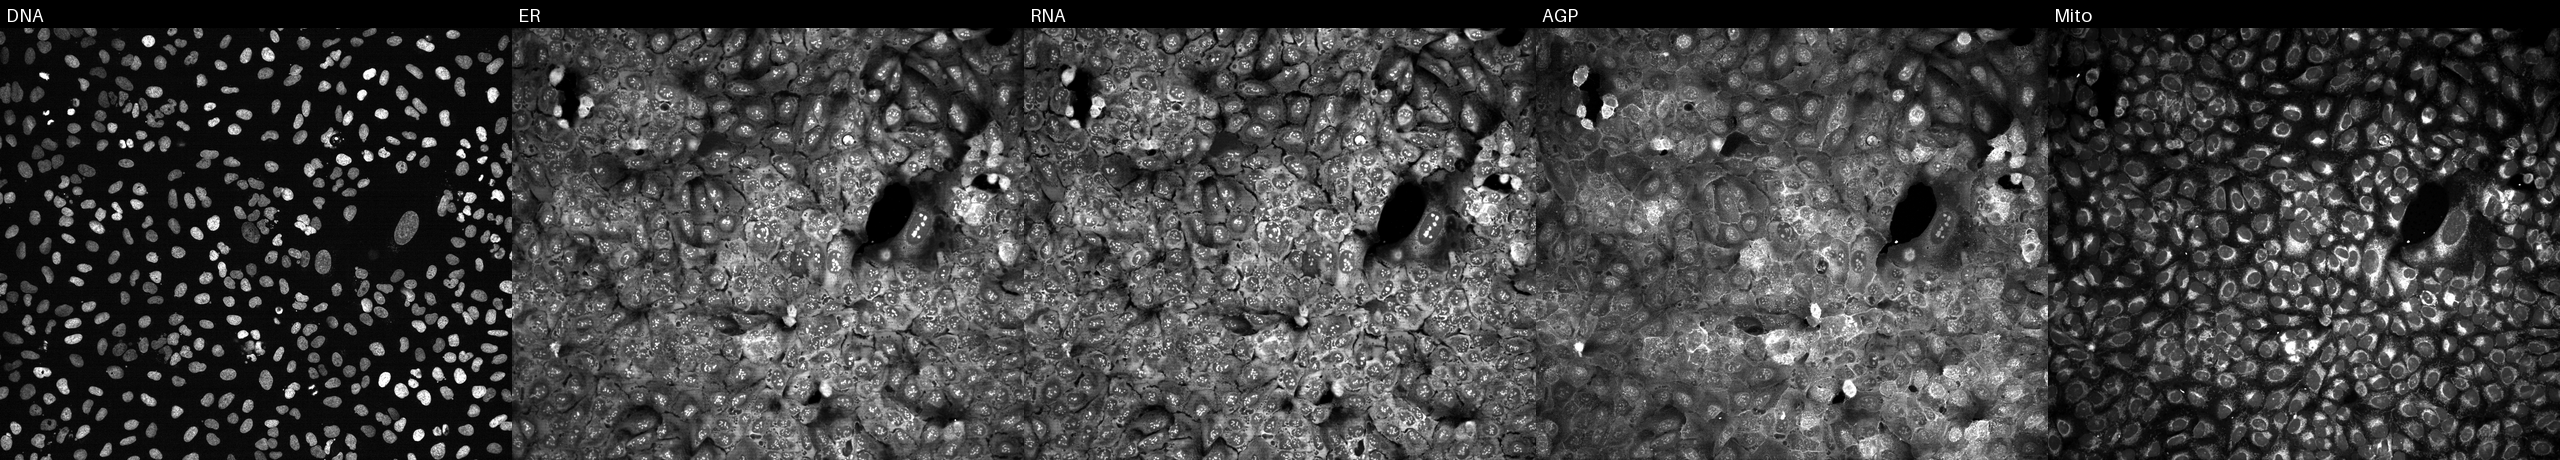
High-content fluorescence microscopy (Cell Painting). Cell line: U2OS. Perturbation: CRISPR-edited to disrupt PARP14. From left to right: DNA (nuclei); ER (endoplasmic reticulum); RNA (nucleoli and cytoplasmic RNA); AGP (actin cytoskeleton, Golgi, and plasma membrane); Mito (mitochondria).